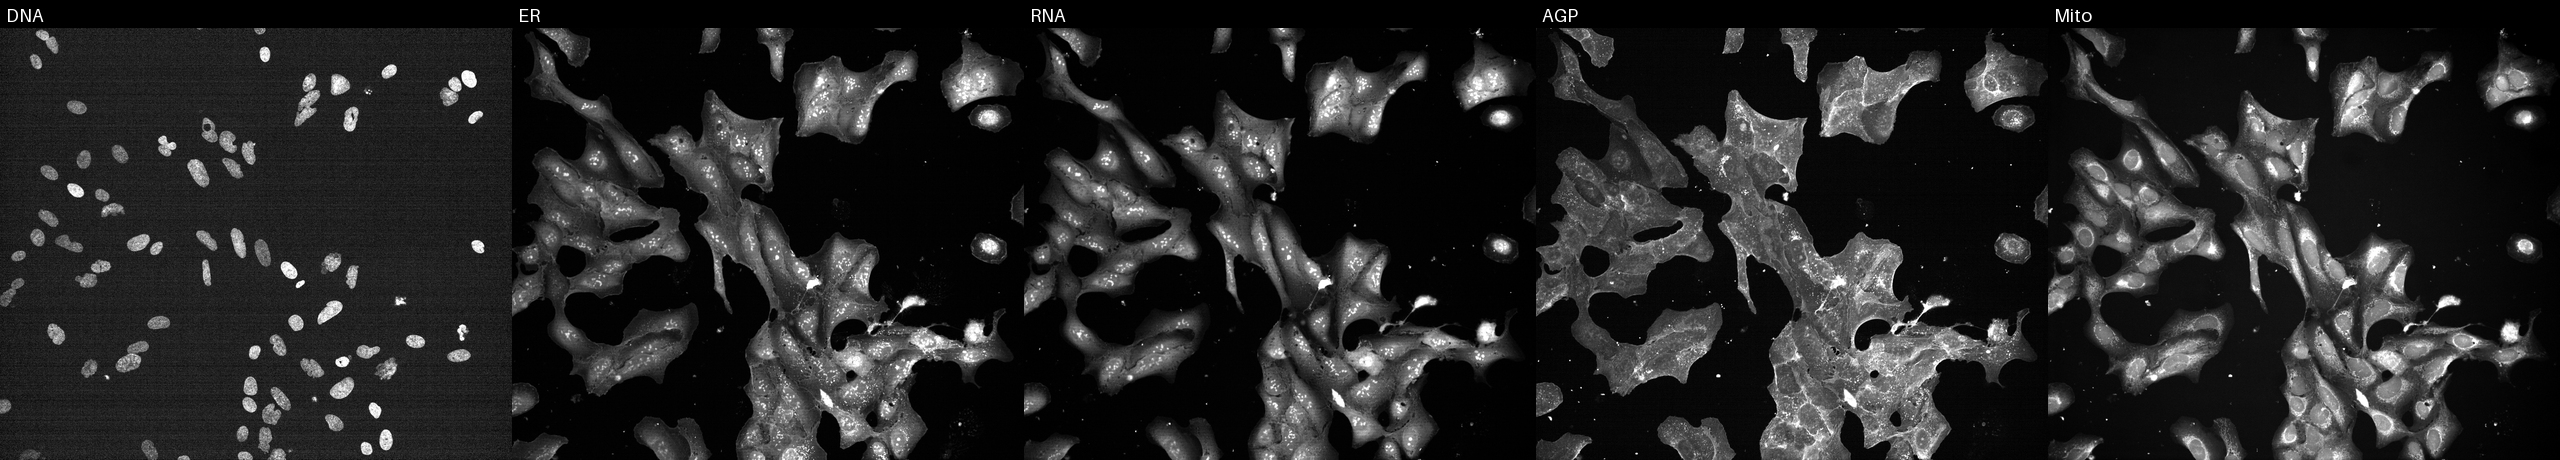
JUMP Cell Painting — TARGET2 plate. U2OS cells exposed to a small-molecule compound [SMILES: CN(c1ccccc1CN=c1[nH]c(=Nc2ccc3[nH]c(O)cc3c2)[nH]cc1C(F)(F)F)S(C)(=O)=O] (JUMP id JCP2022_027206). Channels (left→right): Hoechst 33342, concanavalin A, SYTO 14, phalloidin and WGA, MitoTracker.